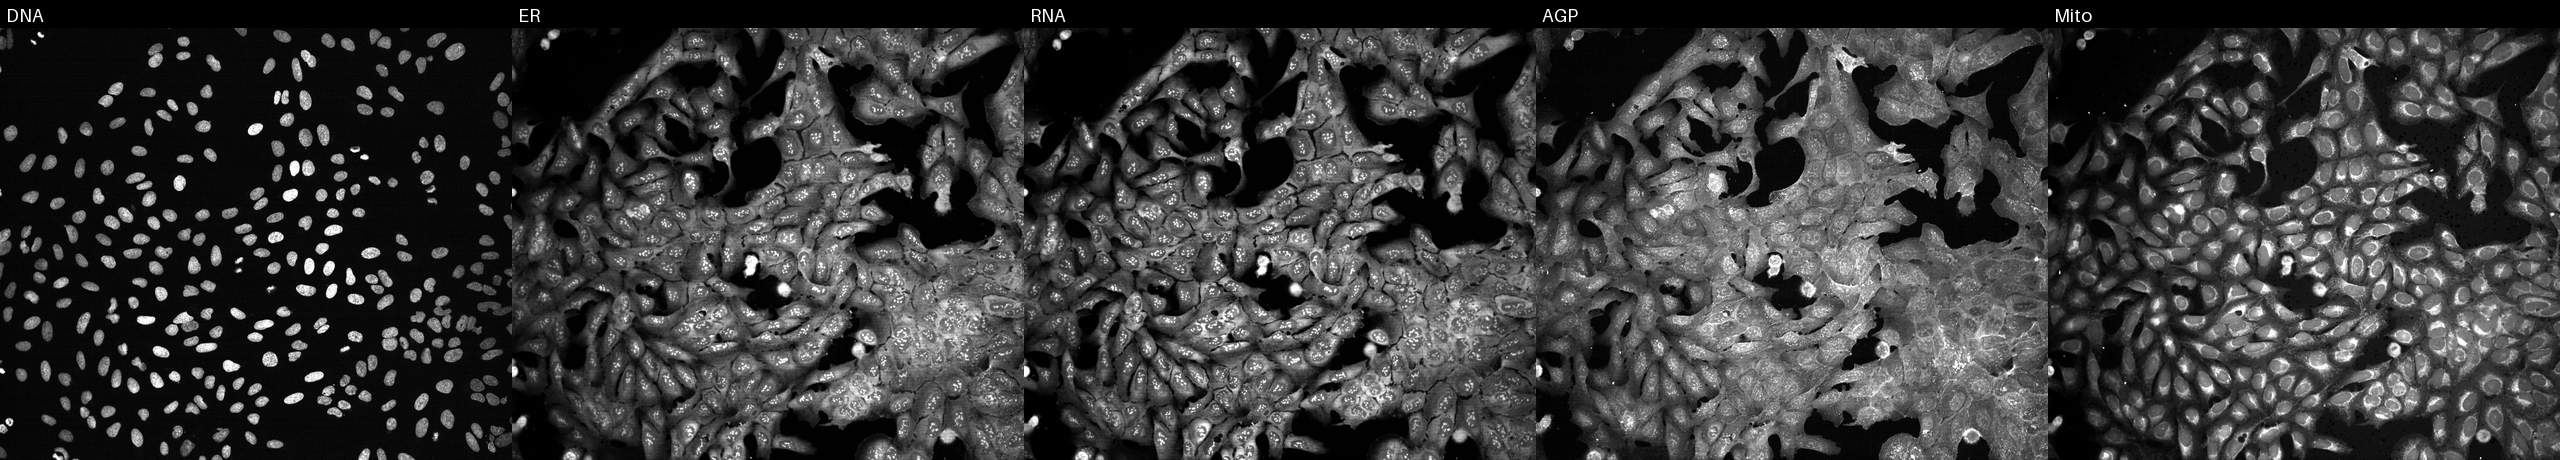
JUMP Cell Painting — CRISPR plate. U2OS cells CRISPR-edited to disrupt PITPNM3. Channels (left→right): Hoechst 33342, concanavalin A, SYTO 14, phalloidin and WGA, MitoTracker. Source 13, plate CP-CC9-R5-01, well F22.